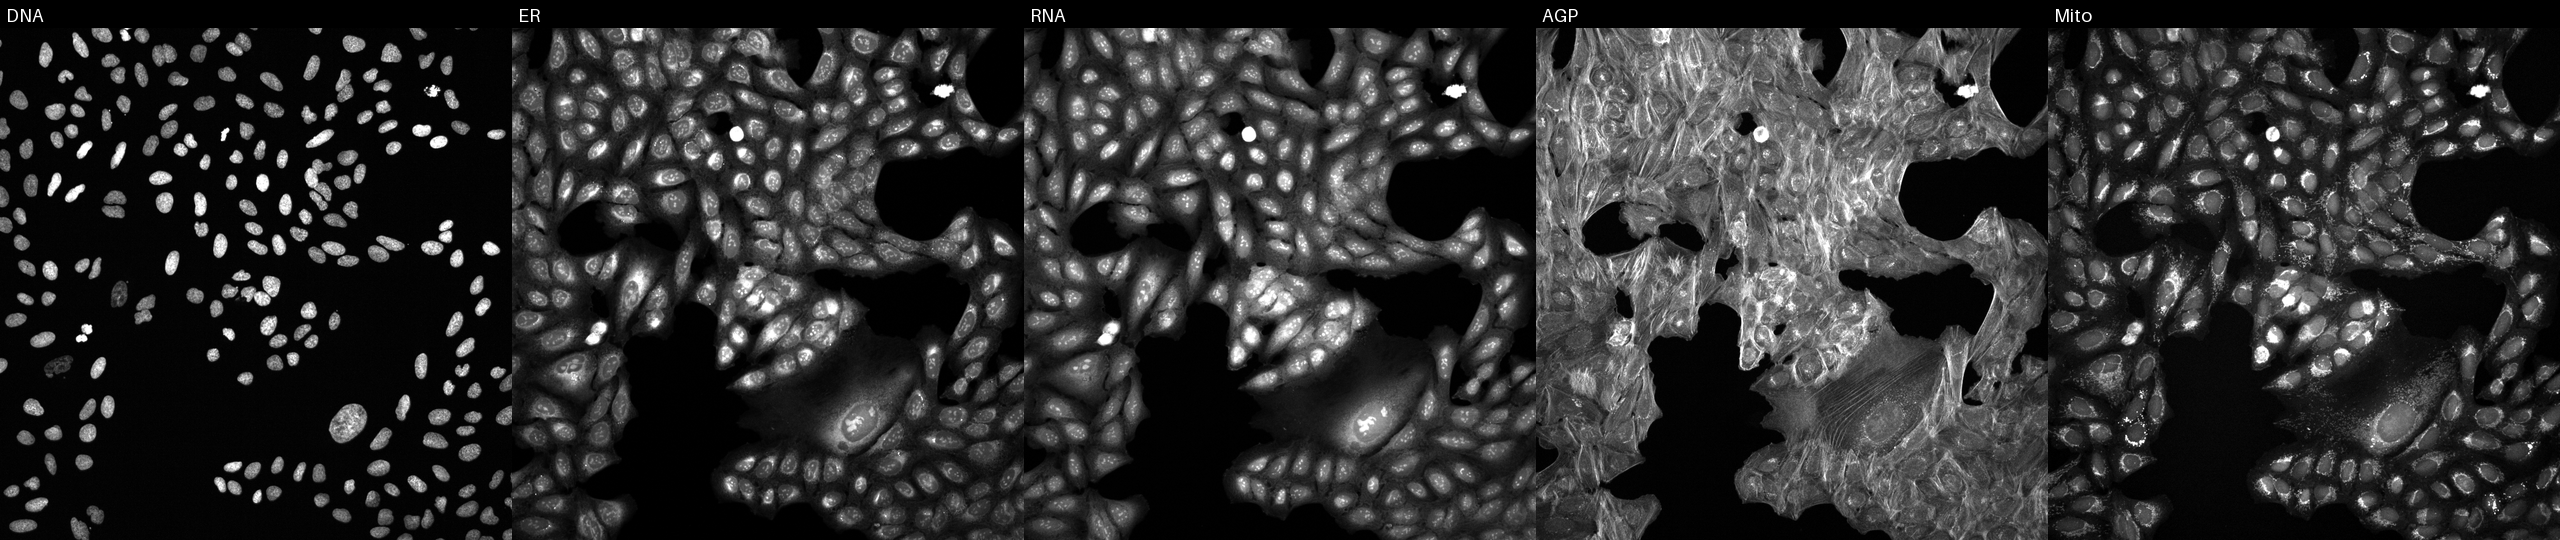
Five-channel Cell Painting image of U2OS cells exposed to a small-molecule compound (InChIKey WJBLNOPPDWQMCH-UHFFFAOYSA-N). Panels show, left to right, DNA (nuclei); ER (endoplasmic reticulum); RNA (nucleoli and cytoplasmic RNA); AGP (actin cytoskeleton, Golgi, and plasma membrane); Mito (mitochondria). Source 6, plate 110000293093, well O02.